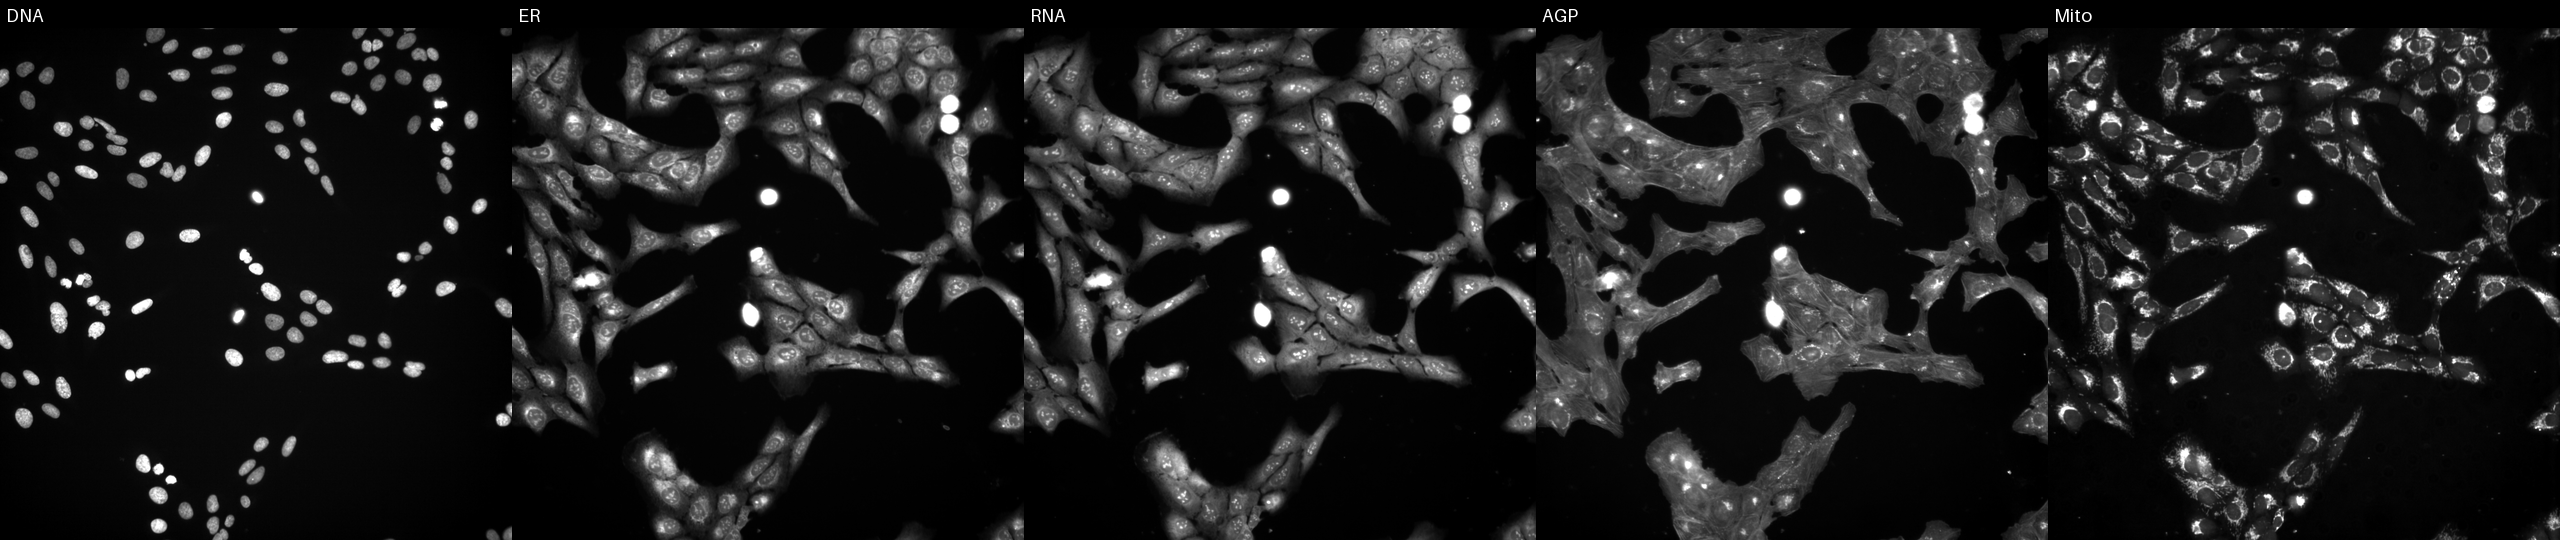
JUMP Cell Painting — COMPOUND plate. U2OS cells treated with a small-molecule compound. The five panels, left to right, show DNA (nuclei); ER (endoplasmic reticulum); RNA (nucleoli and cytoplasmic RNA); AGP (actin cytoskeleton, Golgi, and plasma membrane); Mito (mitochondria).